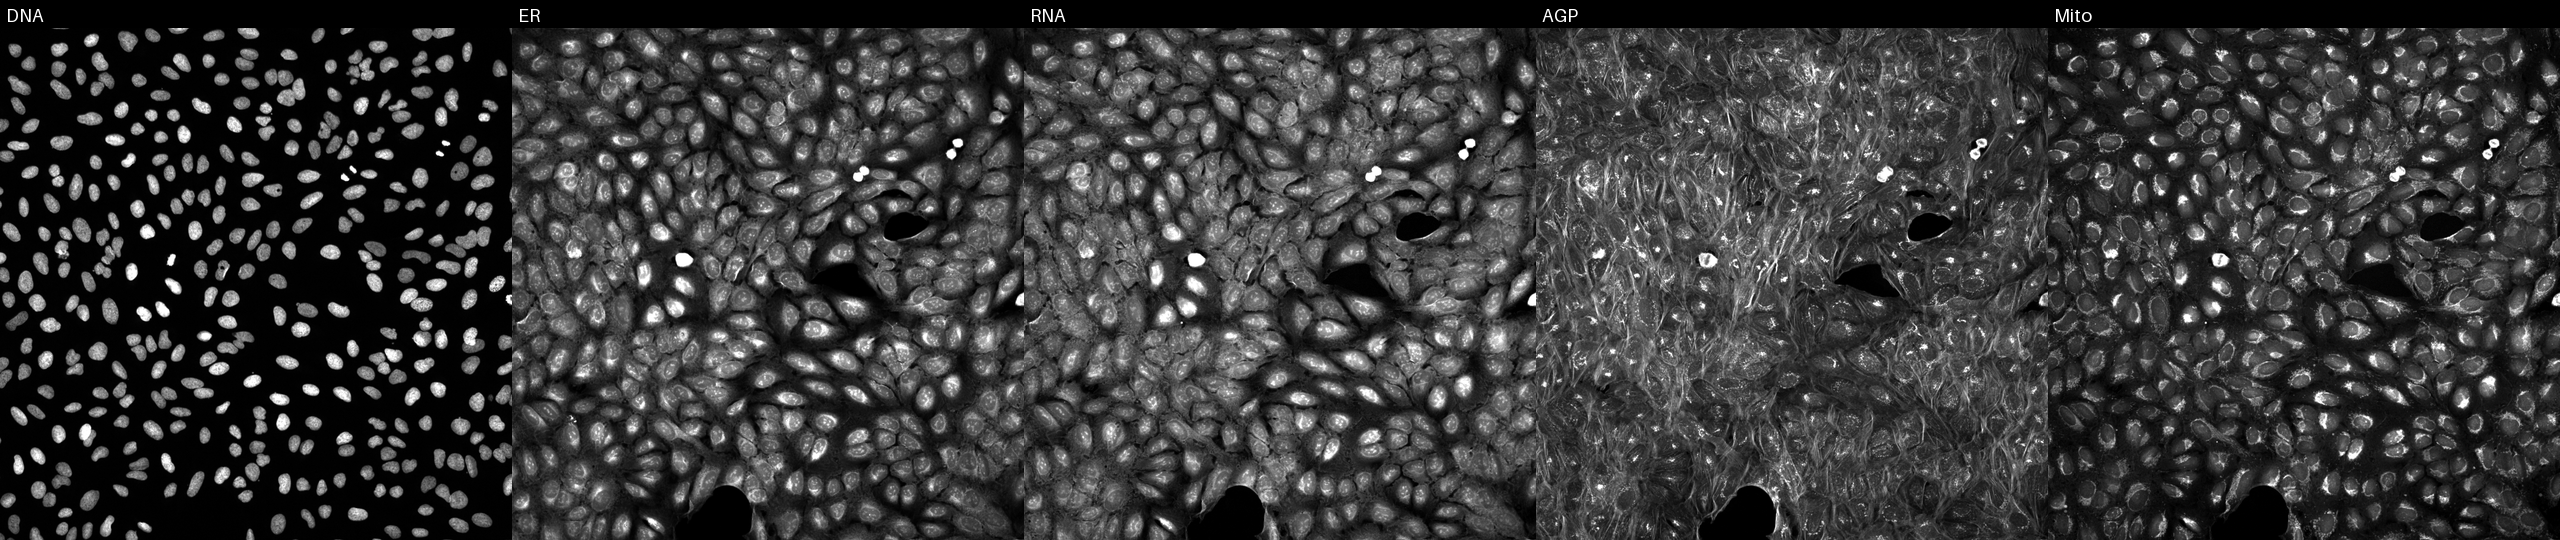
U2OS cells, Cell Painting assay, treated with a small-molecule compound (InChIKey WRLVHADVOGFZOZ-UHFFFAOYSA-N) (JUMP id JCP2022_100688). The five panels, left to right, show Hoechst 33342, concanavalin A, SYTO 14, phalloidin and WGA, MitoTracker. Each panel is percentile-stretched 16-bit fluorescence.